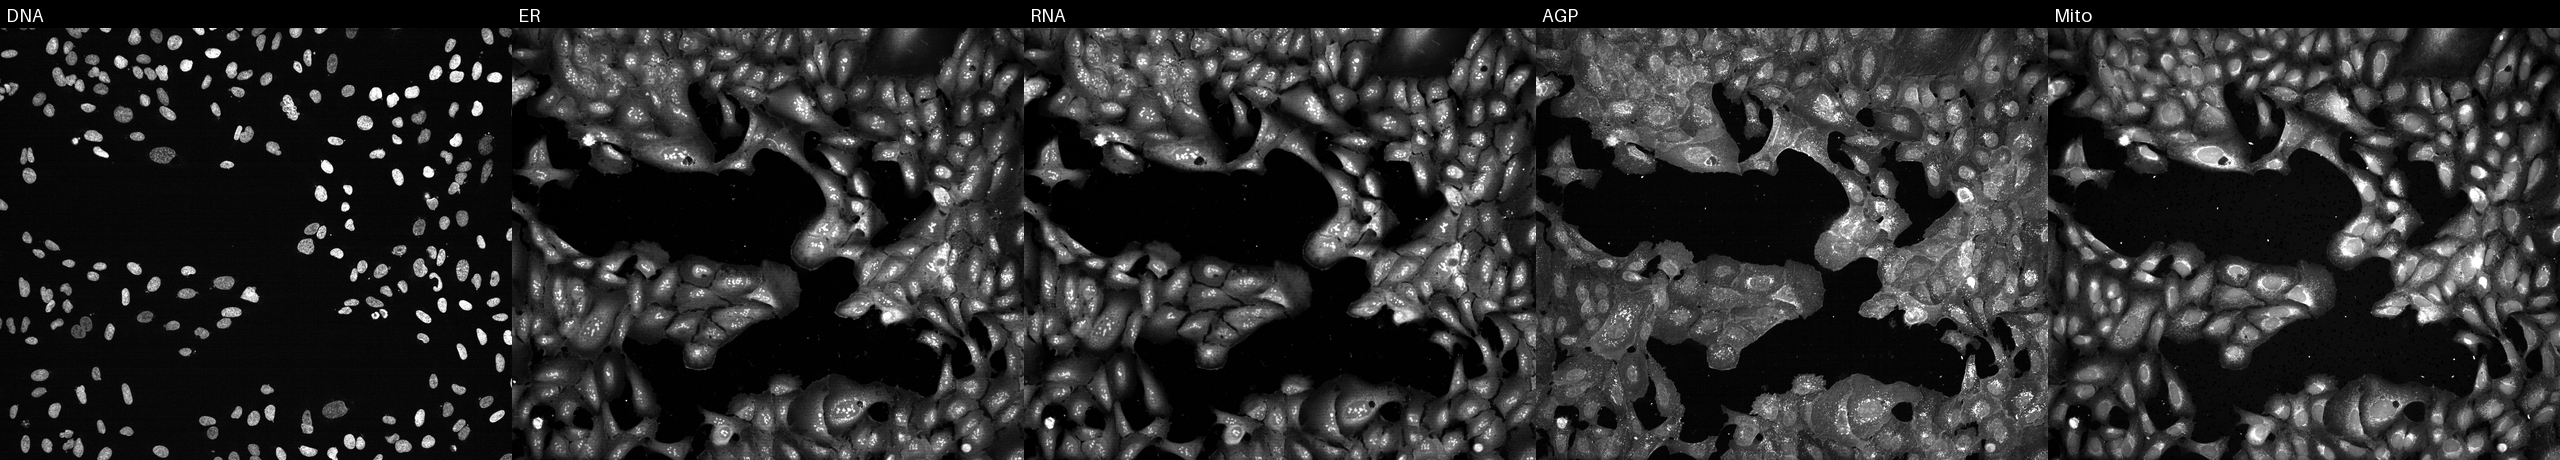
High-content fluorescence microscopy (Cell Painting). Cell line: U2OS. Perturbation: with UGT2B17 knocked out by CRISPR. From left to right: DNA, ER, RNA, AGP, and Mito.